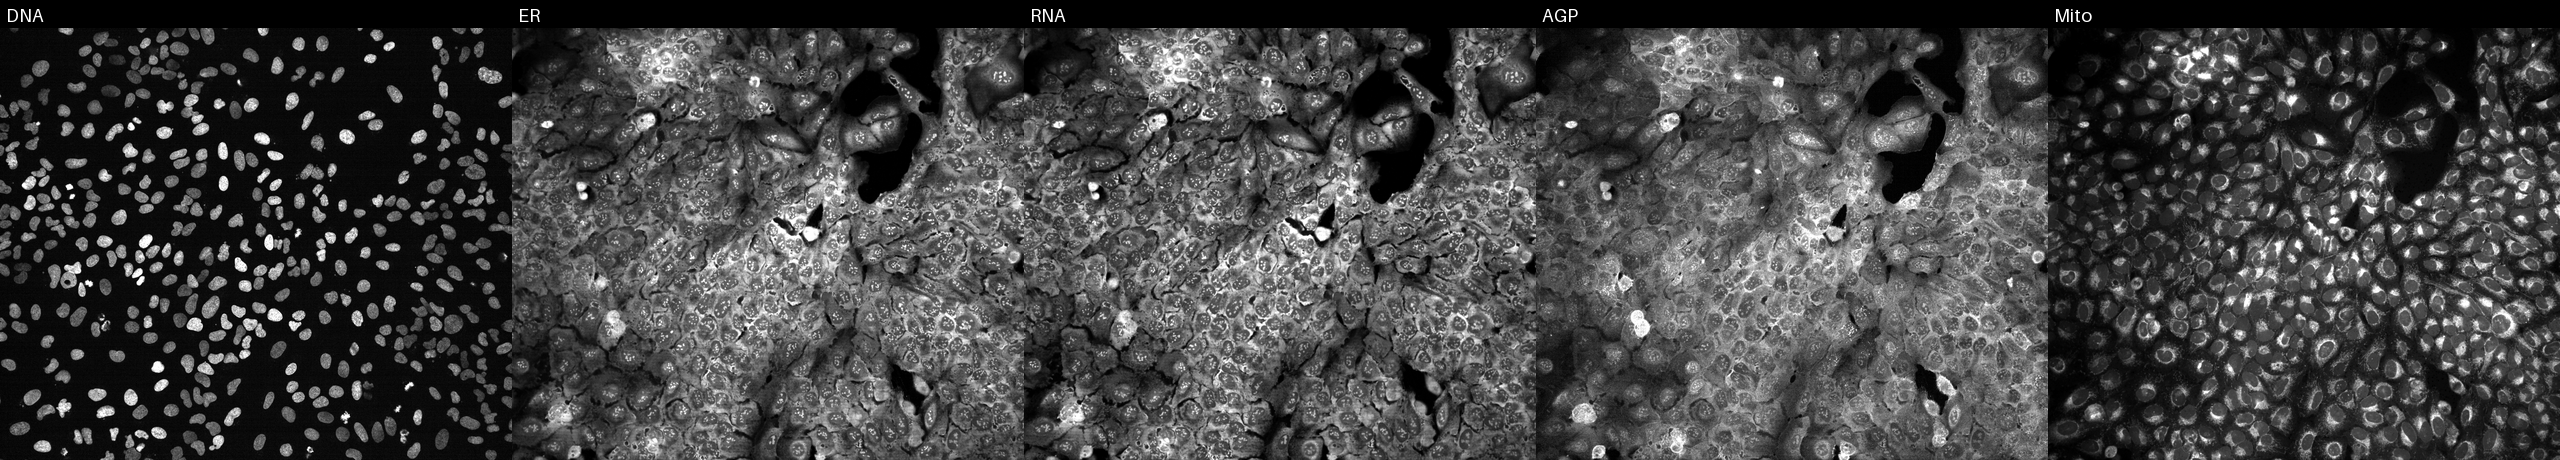
From left to right: DNA (nuclei); ER (endoplasmic reticulum); RNA (nucleoli and cytoplasmic RNA); AGP (actin cytoskeleton, Golgi, and plasma membrane); Mito (mitochondria). U2OS osteosarcoma cells CRISPR-edited to disrupt DHX35. Cell Painting assay, JUMP-CP dataset.